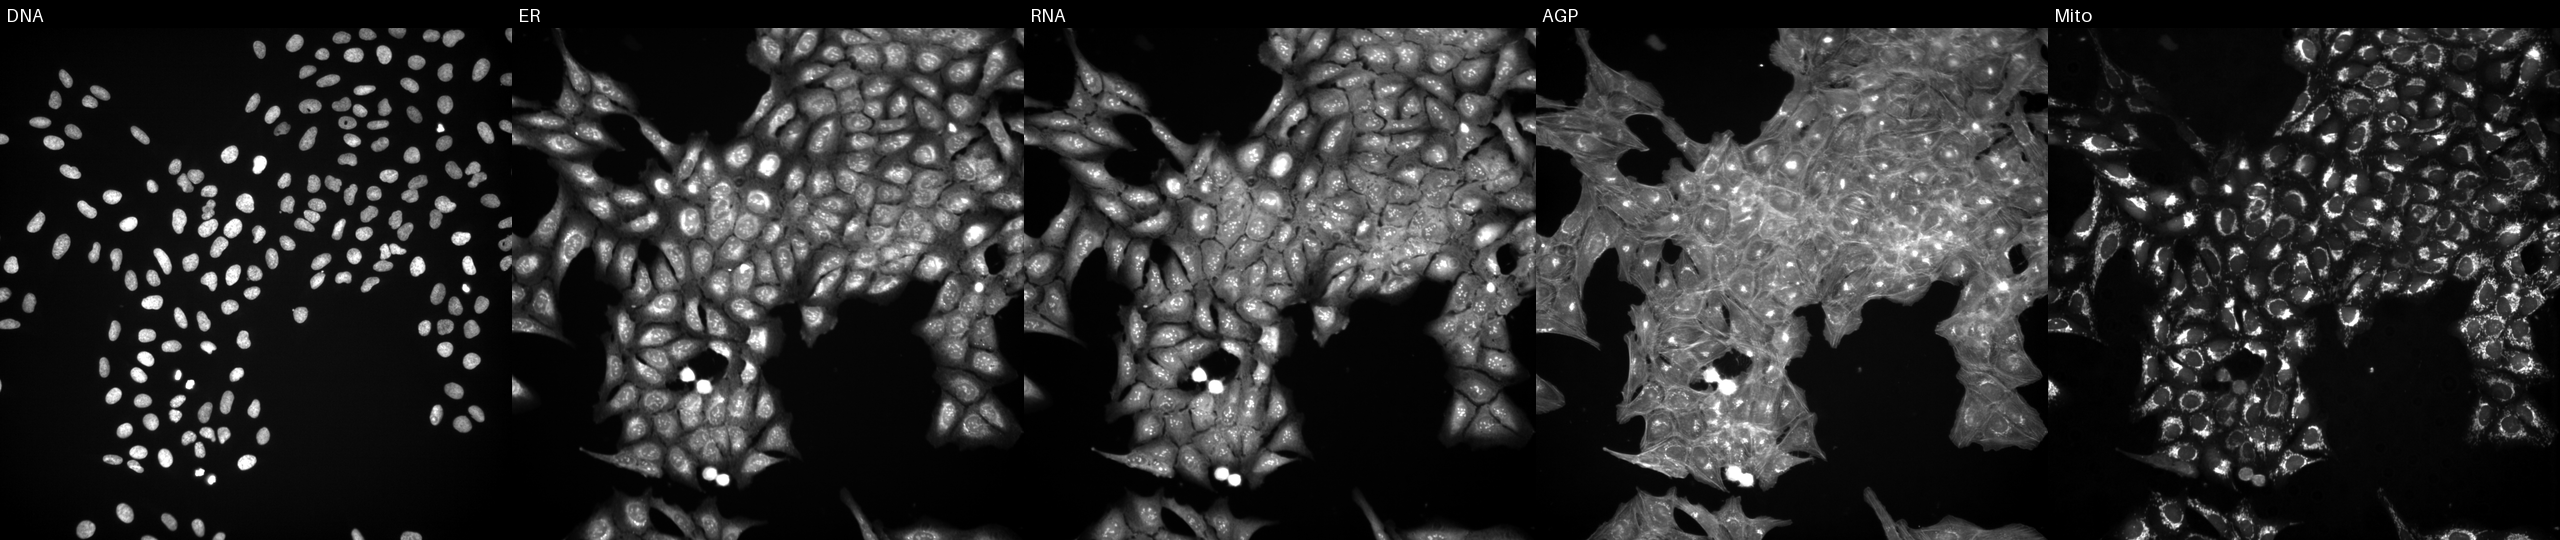
The five panels, left to right, show Hoechst 33342, concanavalin A, SYTO 14, phalloidin and WGA, MitoTracker. U2OS osteosarcoma cells perturbed with a small-molecule compound (InChIKey IFIUFCJFLGCQPH-UHFFFAOYSA-N). Cell Painting assay, JUMP-CP dataset. Source 3, plate JCPQC051, well G17.